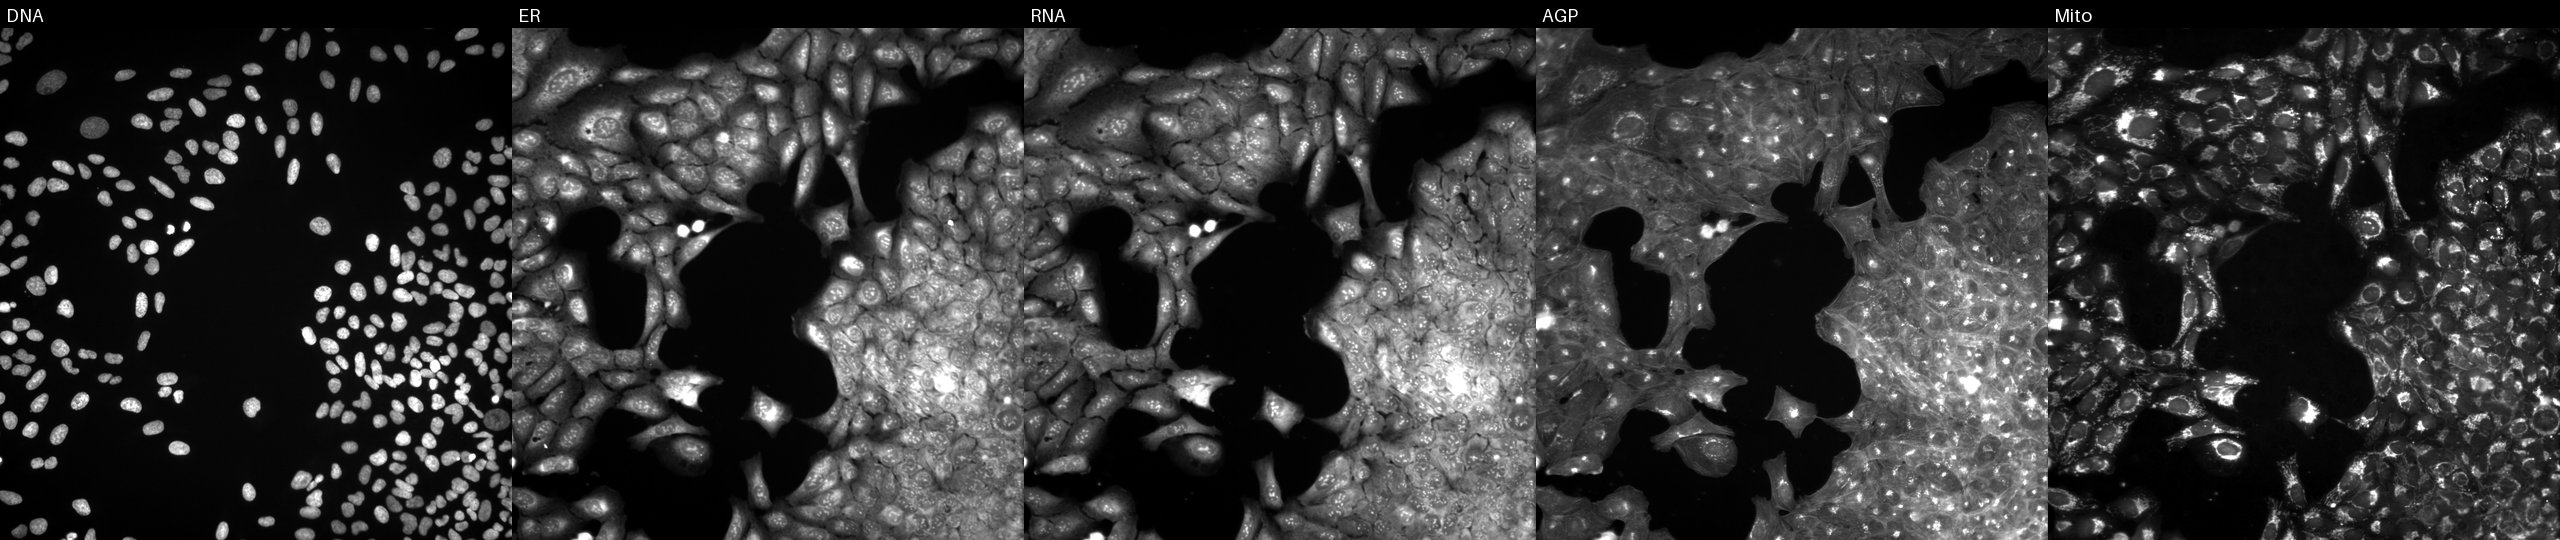
JUMP Cell Painting — TARGET2 plate. U2OS cells treated with a small-molecule compound (InChIKey NCEXYHBECQHGNR-UHFFFAOYSA-N). From left to right: DNA, ER, RNA, AGP, and Mito.